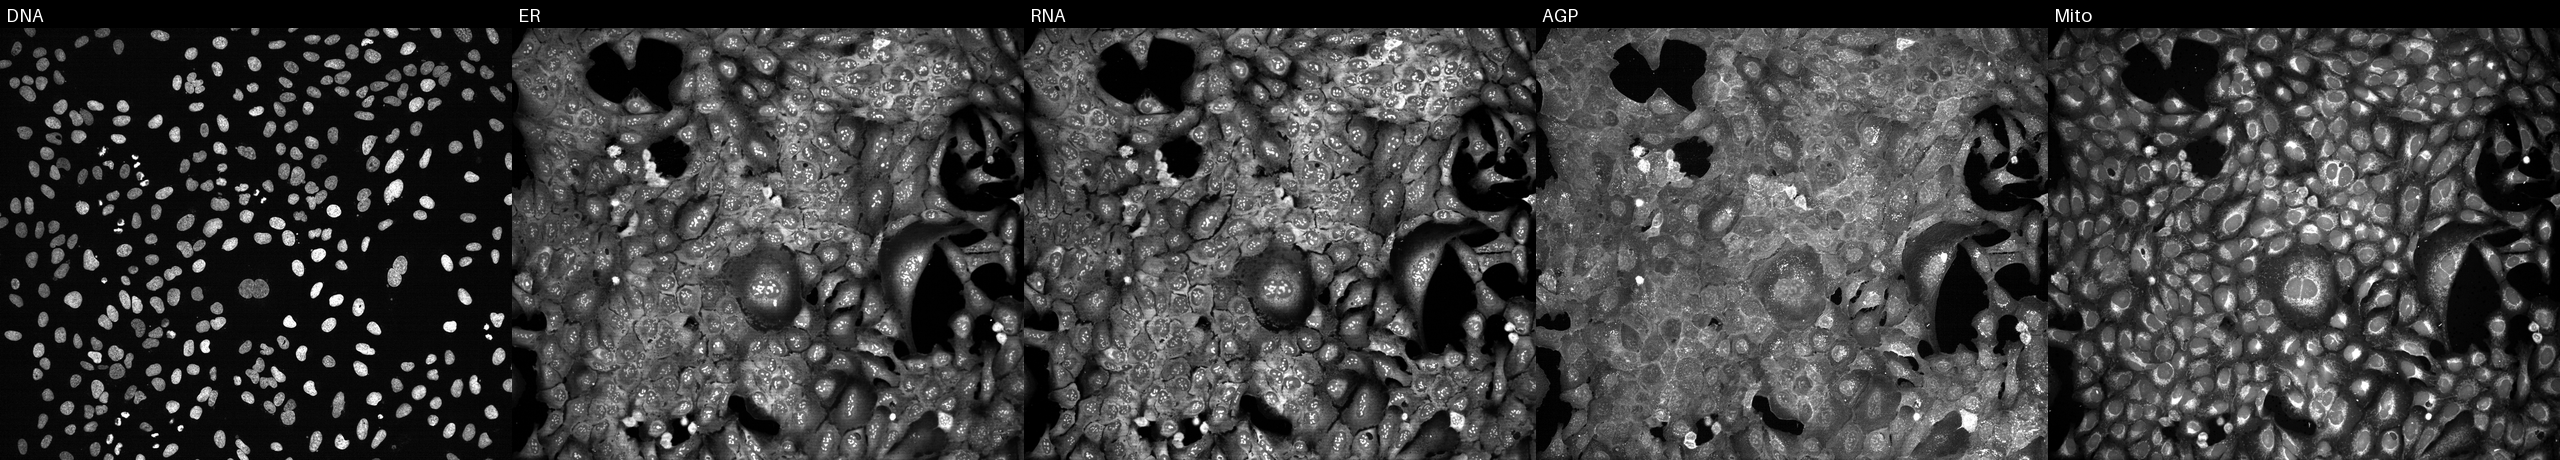
High-content fluorescence microscopy (Cell Painting). Cell line: U2OS. Perturbation: following CRISPR knockout of IDH3A (JUMP id JCP2022_803322). The five panels, left to right, show DNA (nuclei); ER (endoplasmic reticulum); RNA (nucleoli and cytoplasmic RNA); AGP (actin cytoskeleton, Golgi, and plasma membrane); Mito (mitochondria).